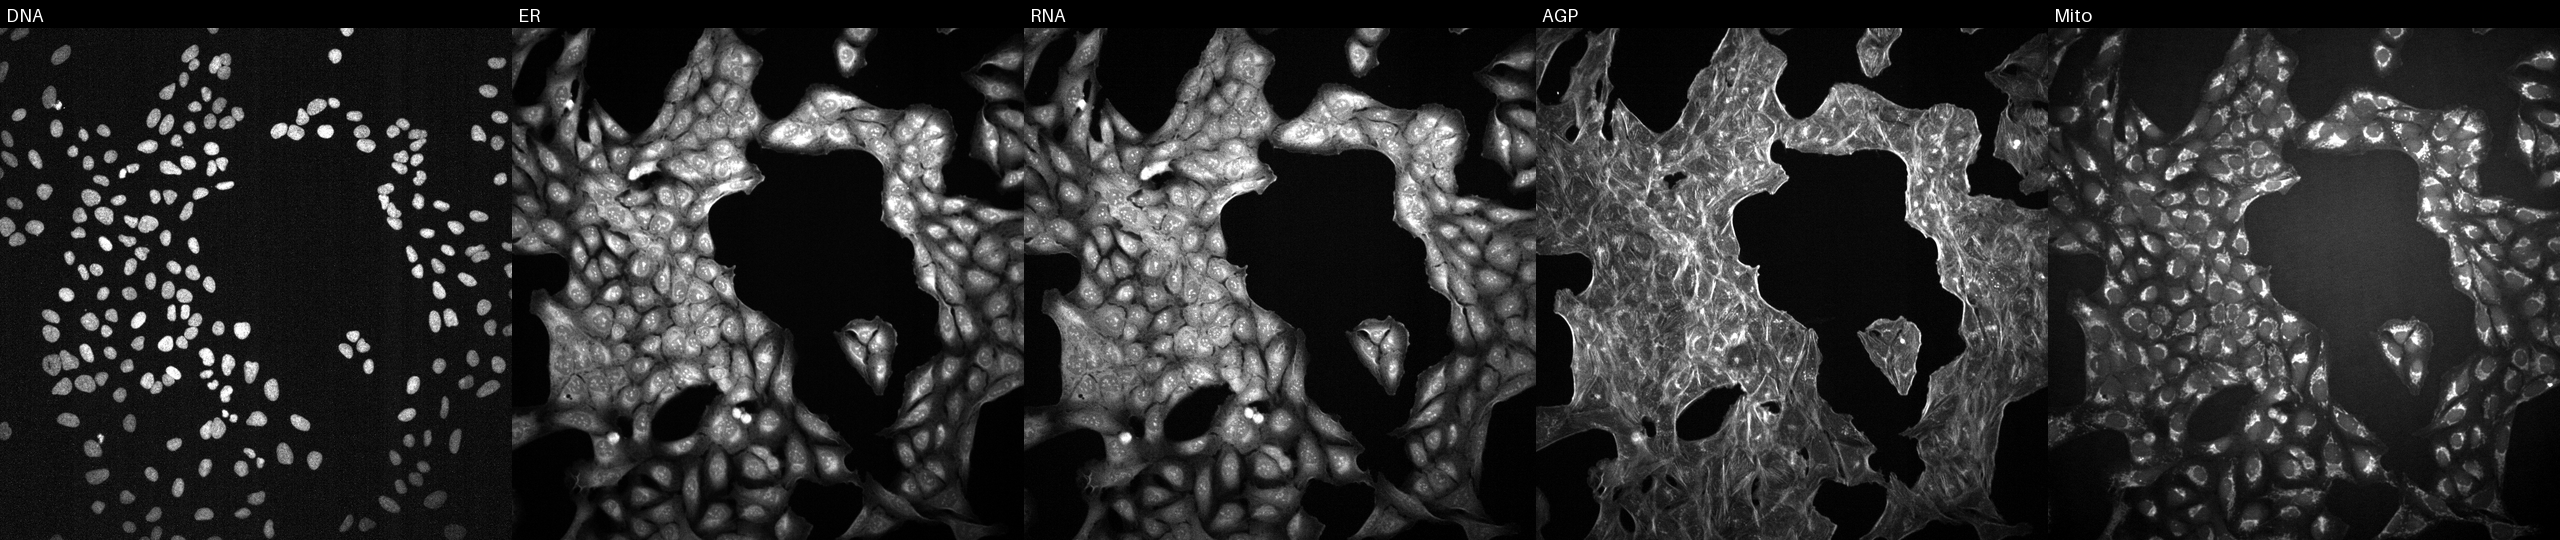
JUMP Cell Painting — TARGET2 plate. U2OS cells perturbed with a small-molecule compound (InChIKey JVGBTTIJPBFLTE-UHFFFAOYSA-N) (JUMP id JCP2022_042354). Channels (left→right): DNA (nuclei); ER (endoplasmic reticulum); RNA (nucleoli and cytoplasmic RNA); AGP (actin cytoskeleton, Golgi, and plasma membrane); Mito (mitochondria). Source 2, plate 1053599503, well L17.